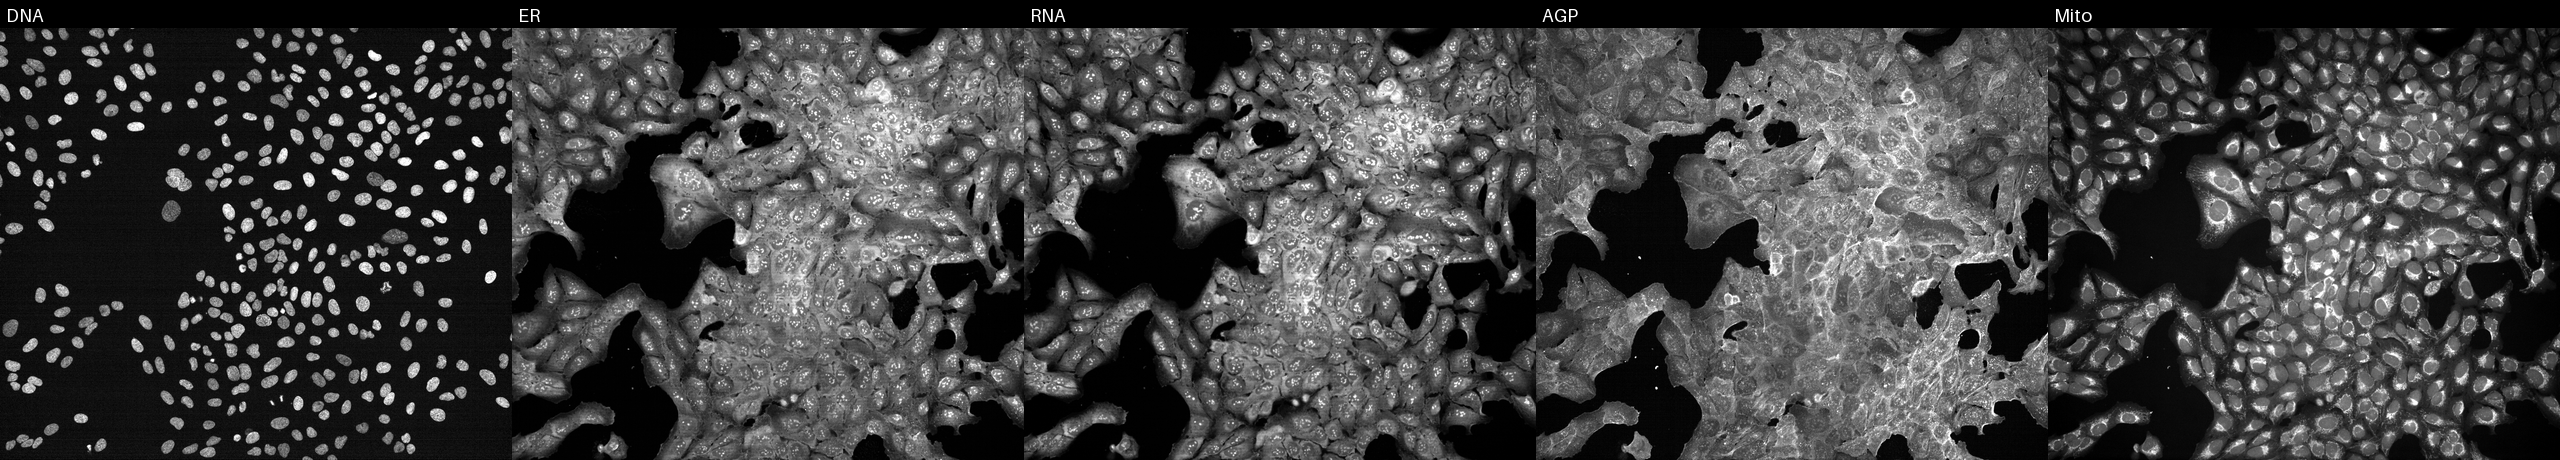
This image strip shows the five Cell Painting channels for a single field of U2OS cells perturbed with a small-molecule compound. Channels (left→right): DNA, ER, RNA, AGP, and Mito. Source 7, plate CP3-SC1-25, well B03.